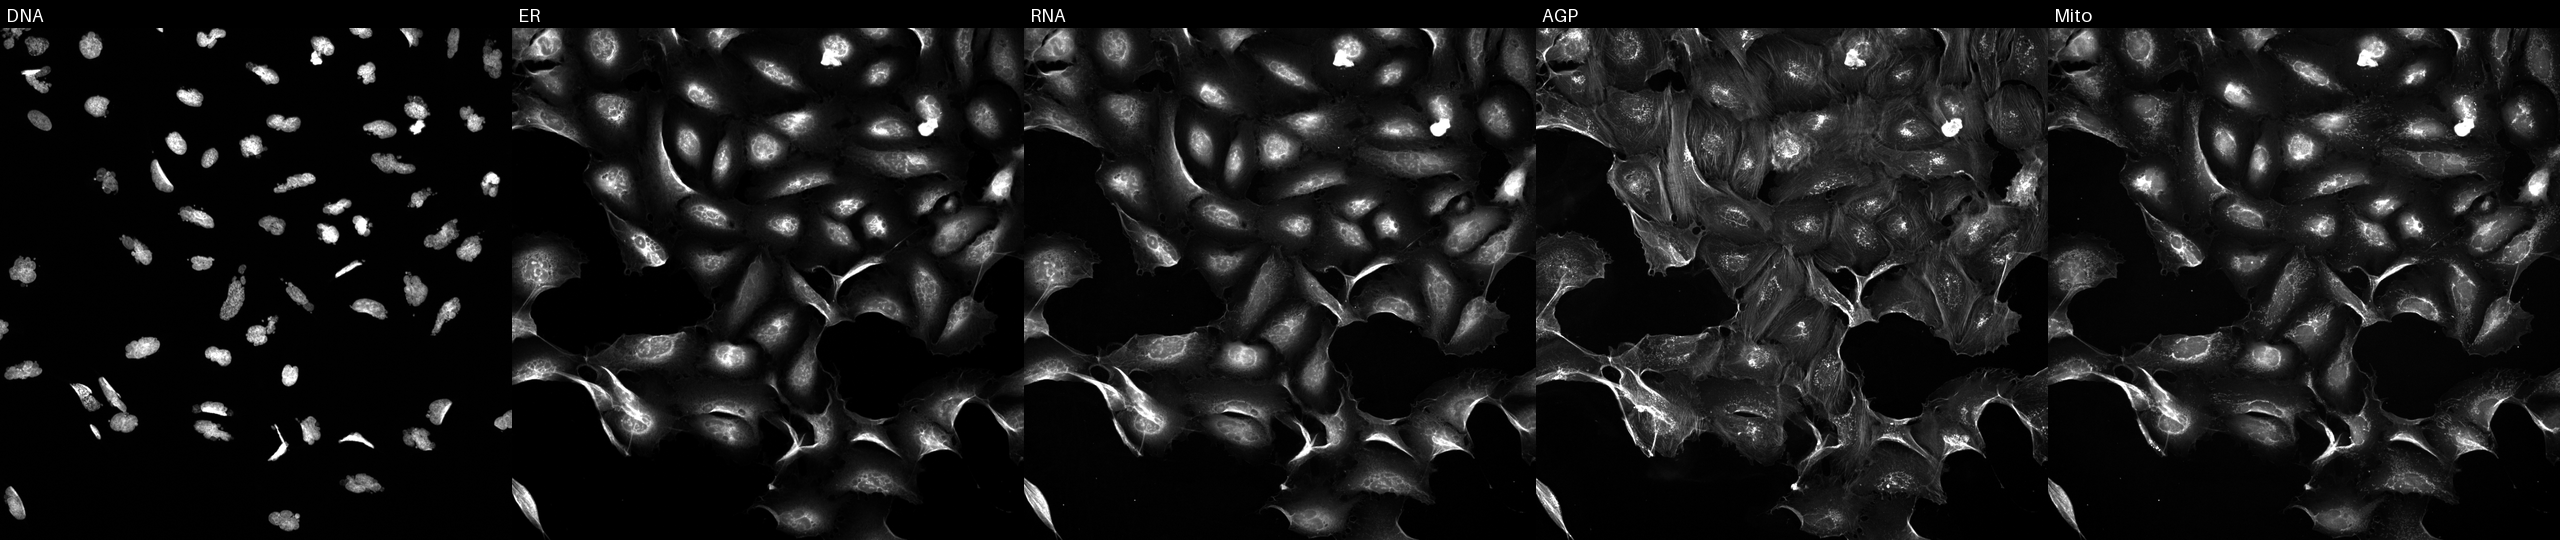
U2OS cells, Cell Painting assay, exposed to the positive-control compound AMG900 (JUMP id JCP2022_037716). The five panels, left to right, show DNA (nuclei); ER (endoplasmic reticulum); RNA (nucleoli and cytoplasmic RNA); AGP (actin cytoskeleton, Golgi, and plasma membrane); Mito (mitochondria). Each panel is percentile-stretched 16-bit fluorescence.